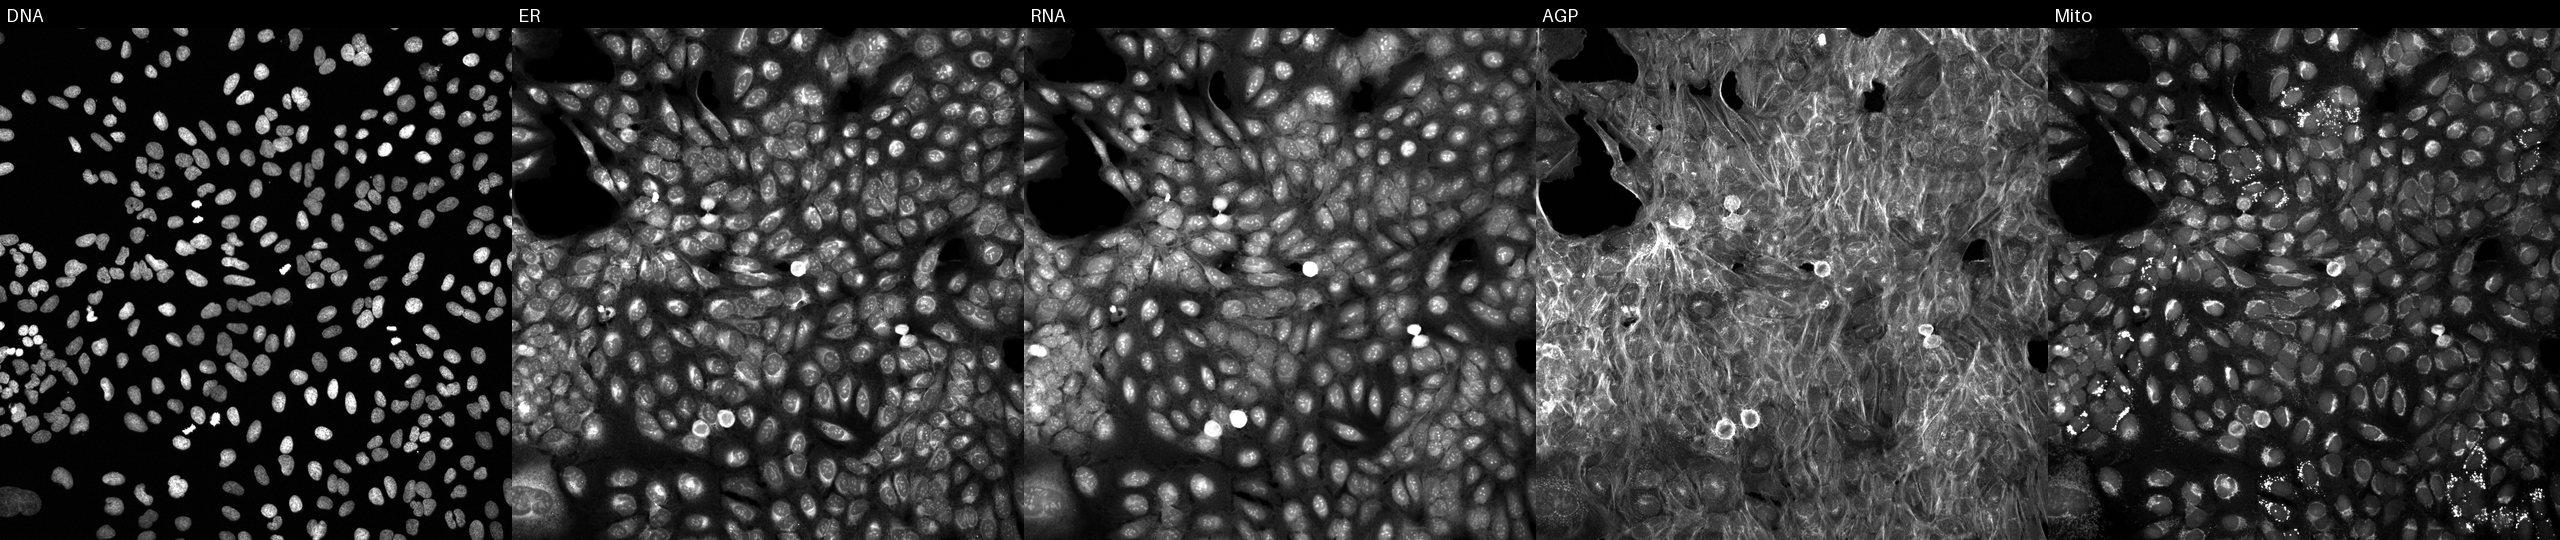
Five-channel Cell Painting image of U2OS cells exposed to a small-molecule compound (JUMP id JCP2022_090884). Panels show, left to right, Hoechst 33342, concanavalin A, SYTO 14, phalloidin and WGA, MitoTracker.